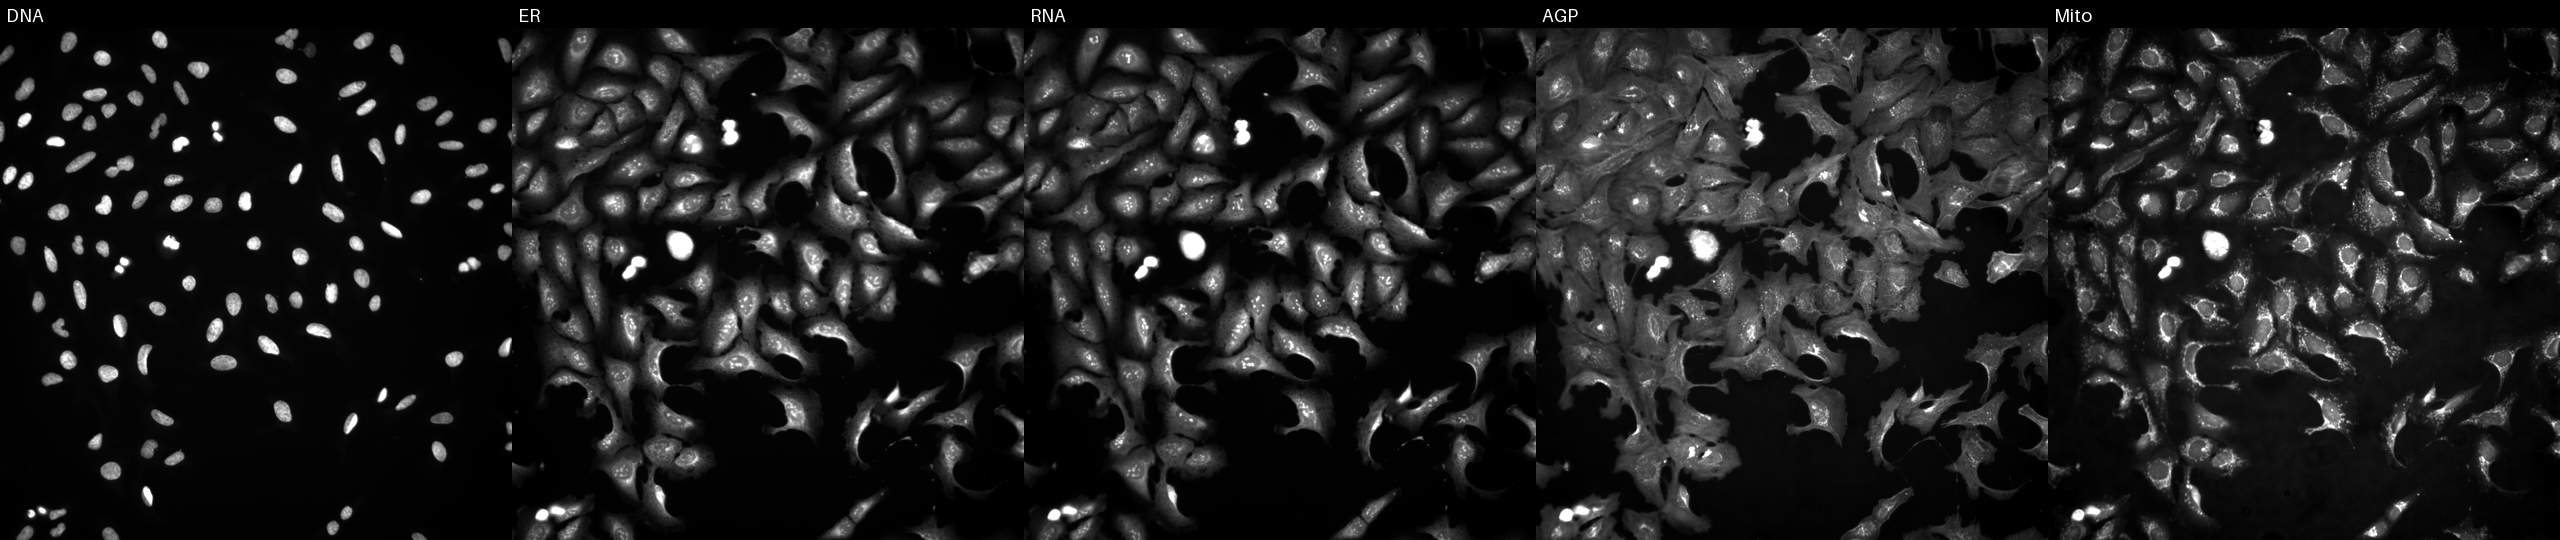
This image strip shows the five Cell Painting channels for a single field of U2OS cells overexpressing STK35 via ORF transduction. Channels (left→right): DNA, ER, RNA, AGP, and Mito.